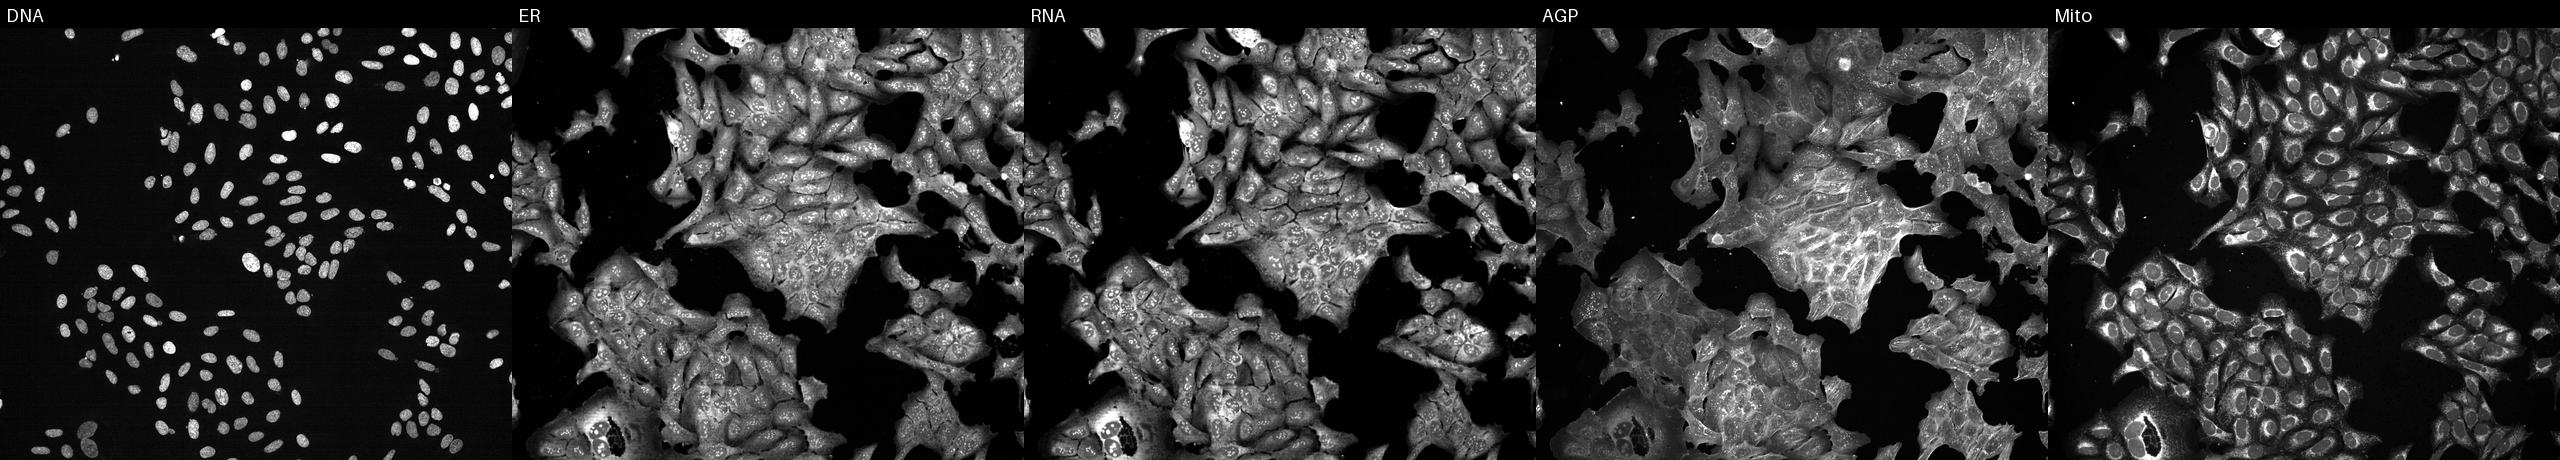
JUMP Cell Painting — CRISPR plate. U2OS cells CRISPR-edited to disrupt PROC (JUMP id JCP2022_805552). Channels (left→right): Hoechst 33342, concanavalin A, SYTO 14, phalloidin and WGA, MitoTracker.